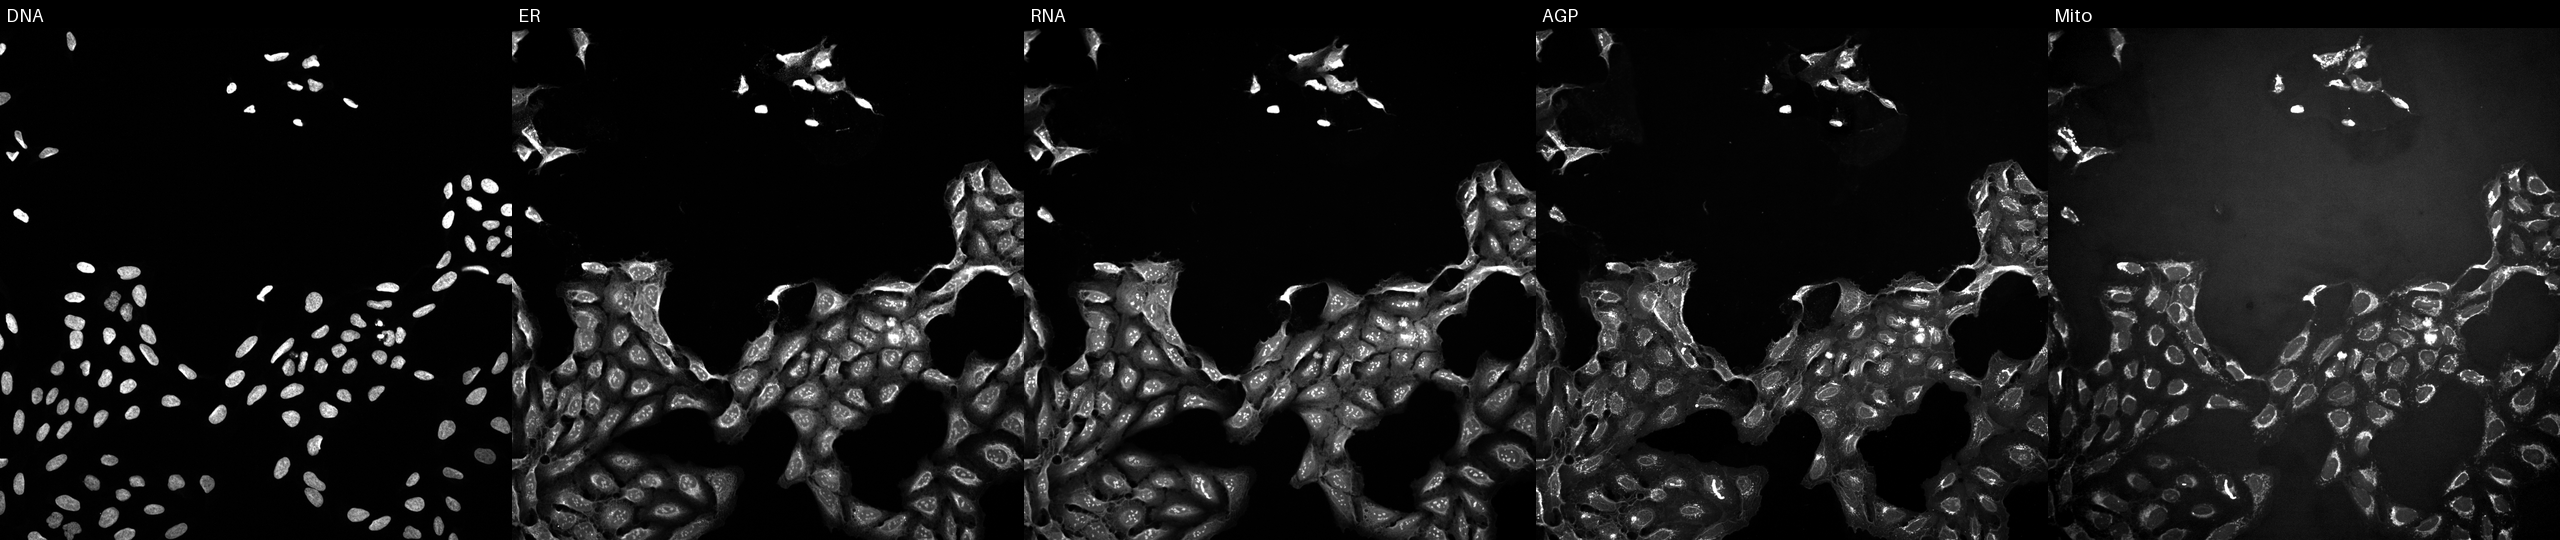
Five-channel Cell Painting image of U2OS cells treated with DMSO vehicle only (negative control). Panels show, left to right, DNA, ER, RNA, AGP, and Mito.